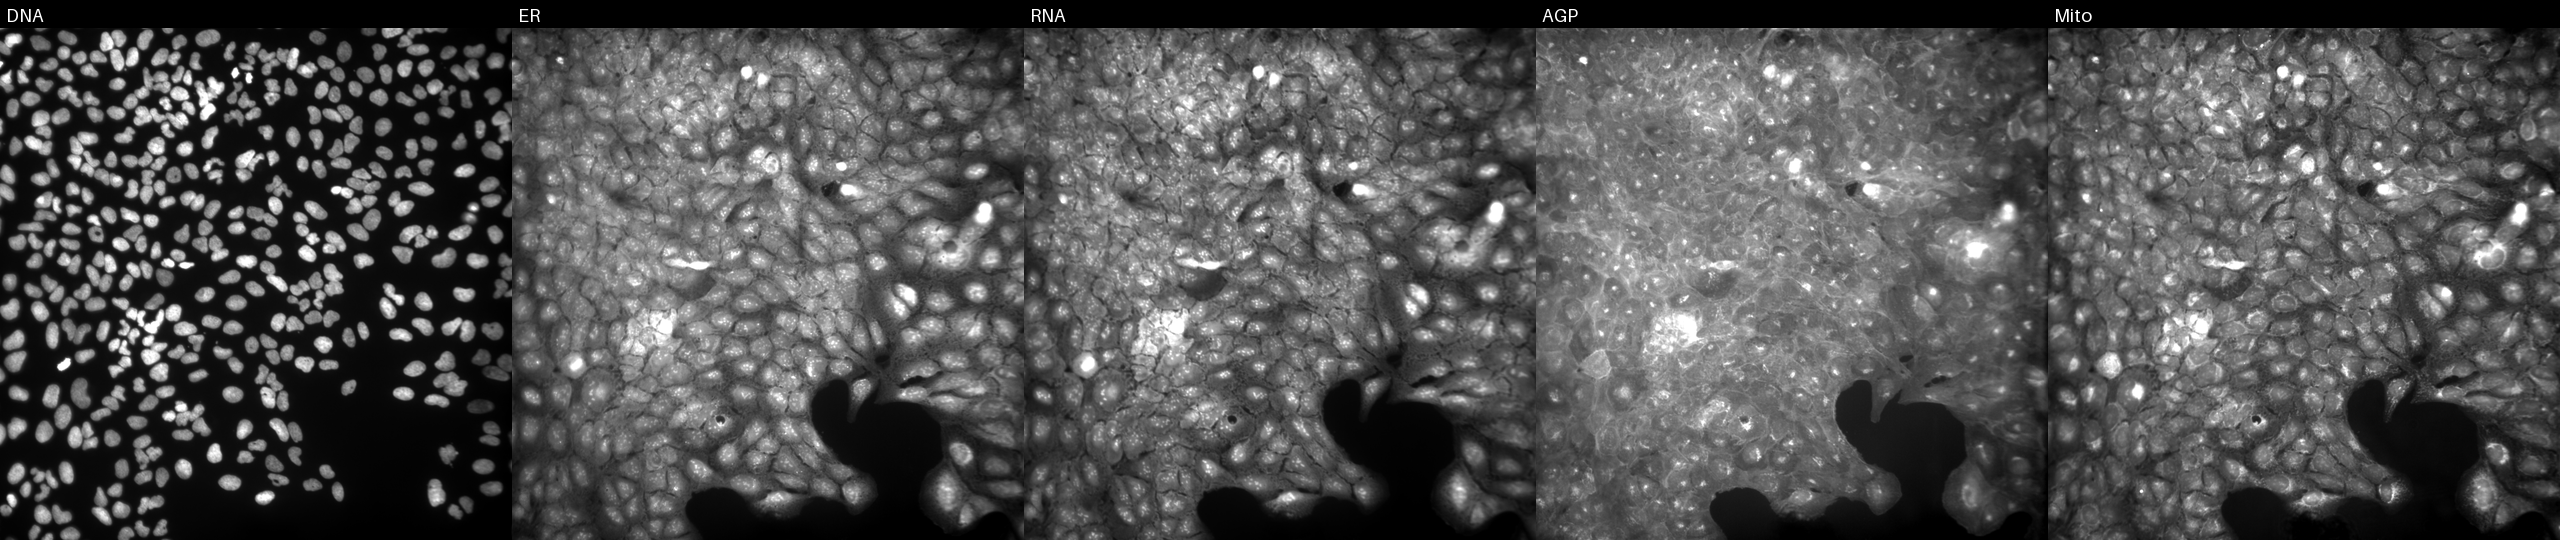
High-content fluorescence microscopy (Cell Painting). Cell line: U2OS. Perturbation: treated with DMSO vehicle only (negative control). From left to right: Hoechst 33342, concanavalin A, SYTO 14, phalloidin and WGA, MitoTracker.